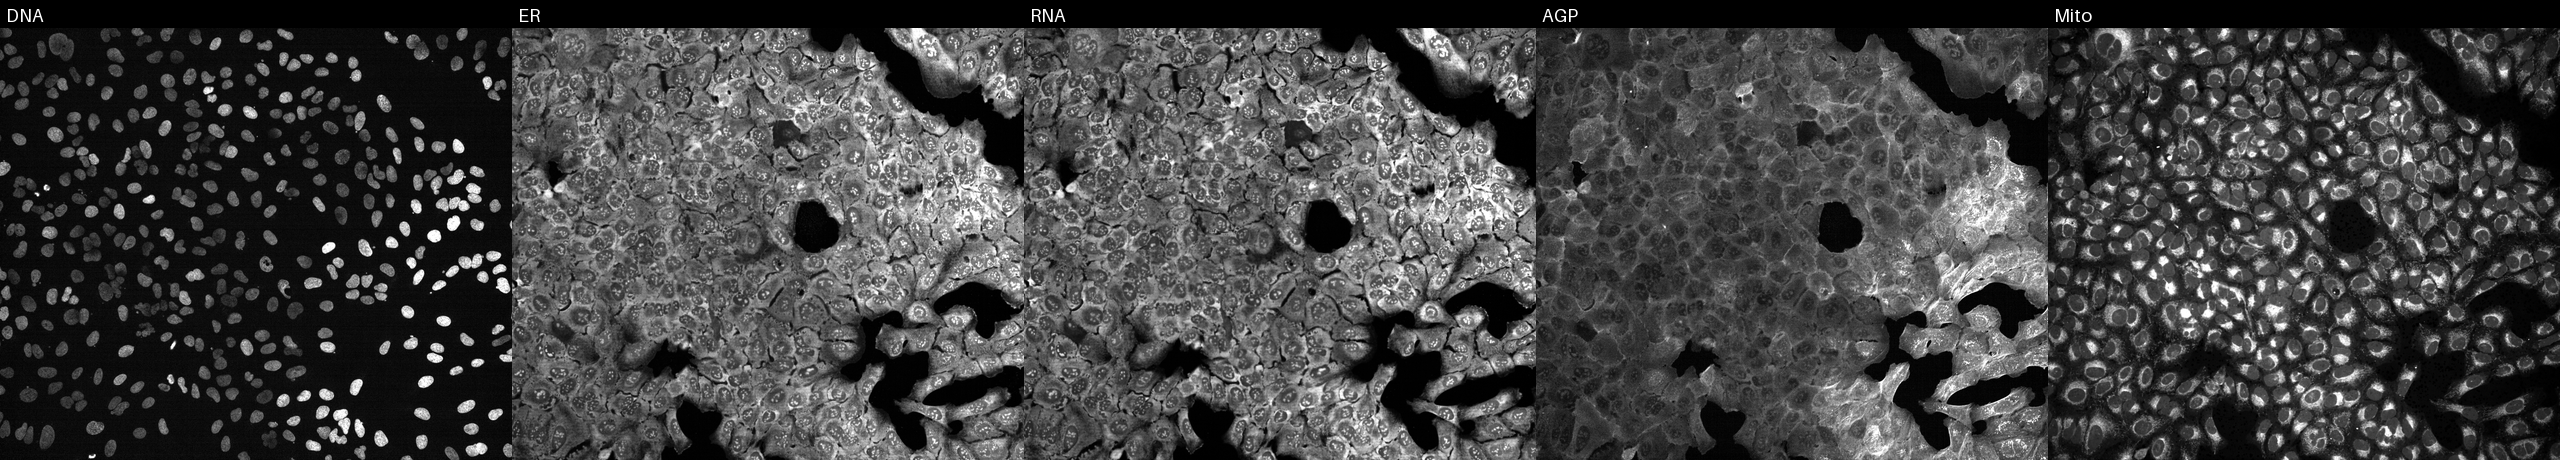
High-content fluorescence microscopy (Cell Painting). Cell line: U2OS. Perturbation: with AREG knocked out by CRISPR. From left to right: Hoechst 33342, concanavalin A, SYTO 14, phalloidin and WGA, MitoTracker.